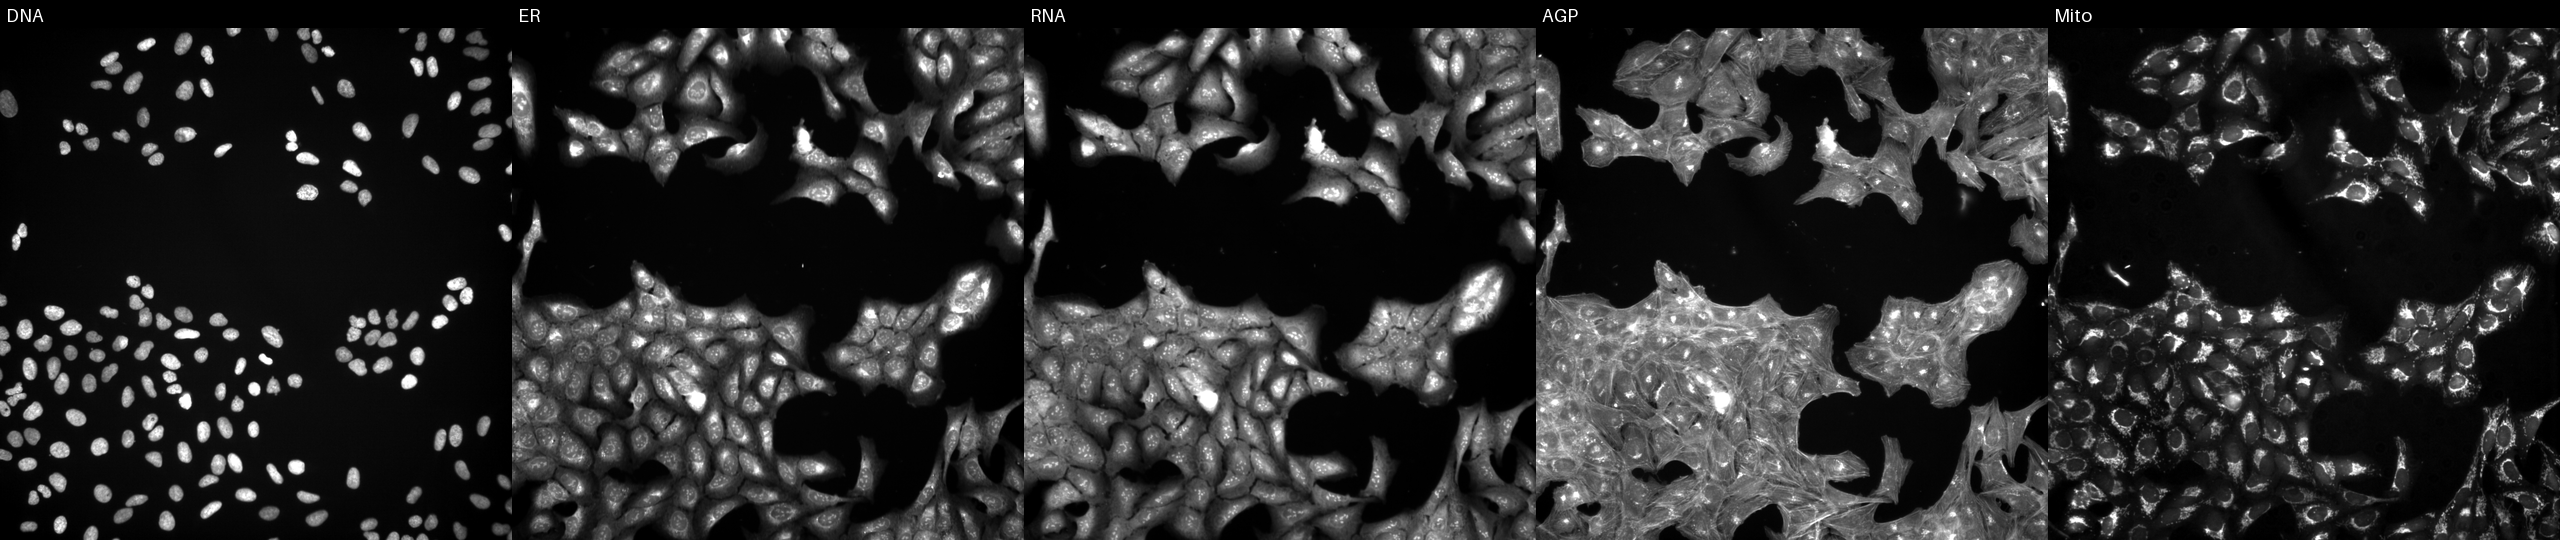
This image strip shows the five Cell Painting channels for a single field of U2OS cells treated with a small-molecule compound (JUMP id JCP2022_028032). From left to right: DNA (nuclei); ER (endoplasmic reticulum); RNA (nucleoli and cytoplasmic RNA); AGP (actin cytoskeleton, Golgi, and plasma membrane); Mito (mitochondria).